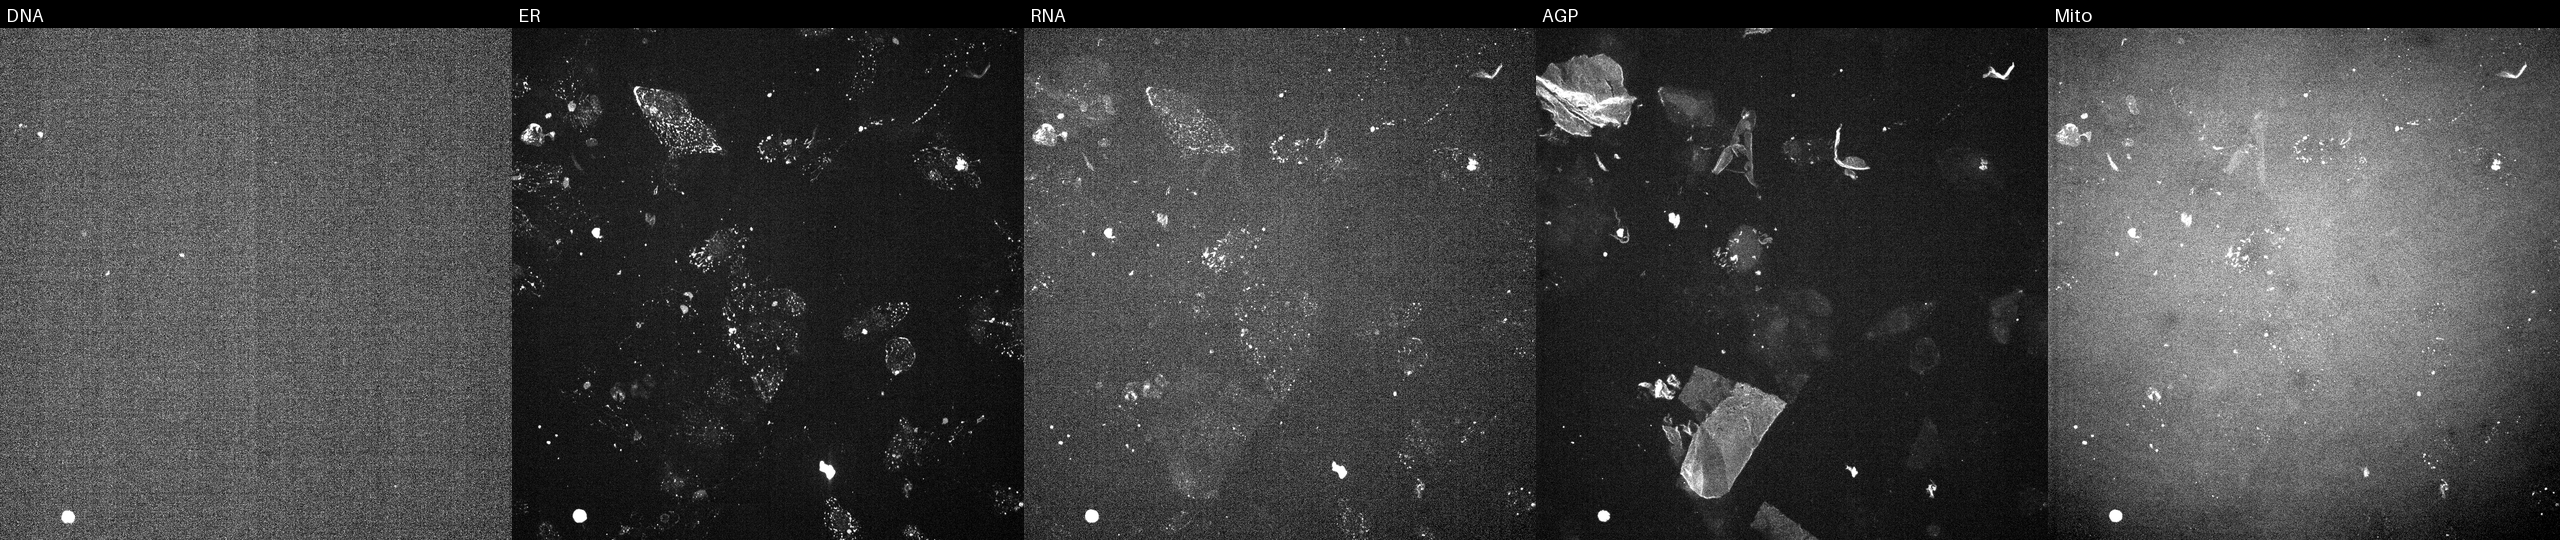
This image strip shows the five Cell Painting channels for a single field of U2OS cells treated with a small-molecule compound (InChIKey RXWNCPJZOCPEPQ-UHFFFAOYSA-N). From left to right: Hoechst 33342, concanavalin A, SYTO 14, phalloidin and WGA, MitoTracker.